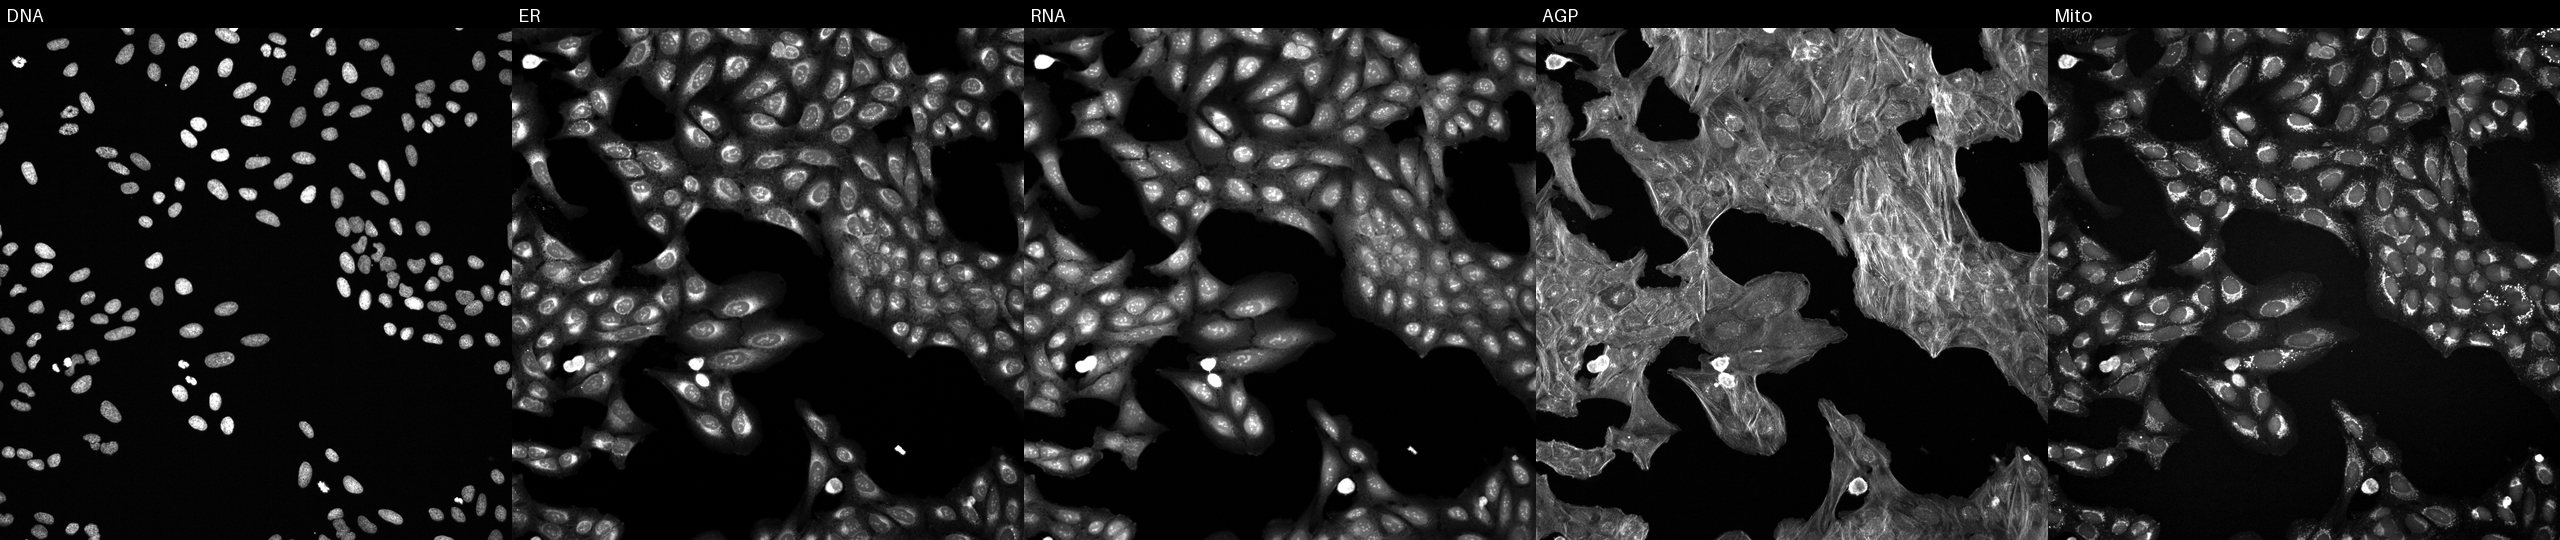
Five-channel Cell Painting image of U2OS cells treated with a small-molecule compound. Panels show, left to right, Hoechst 33342, concanavalin A, SYTO 14, phalloidin and WGA, MitoTracker.